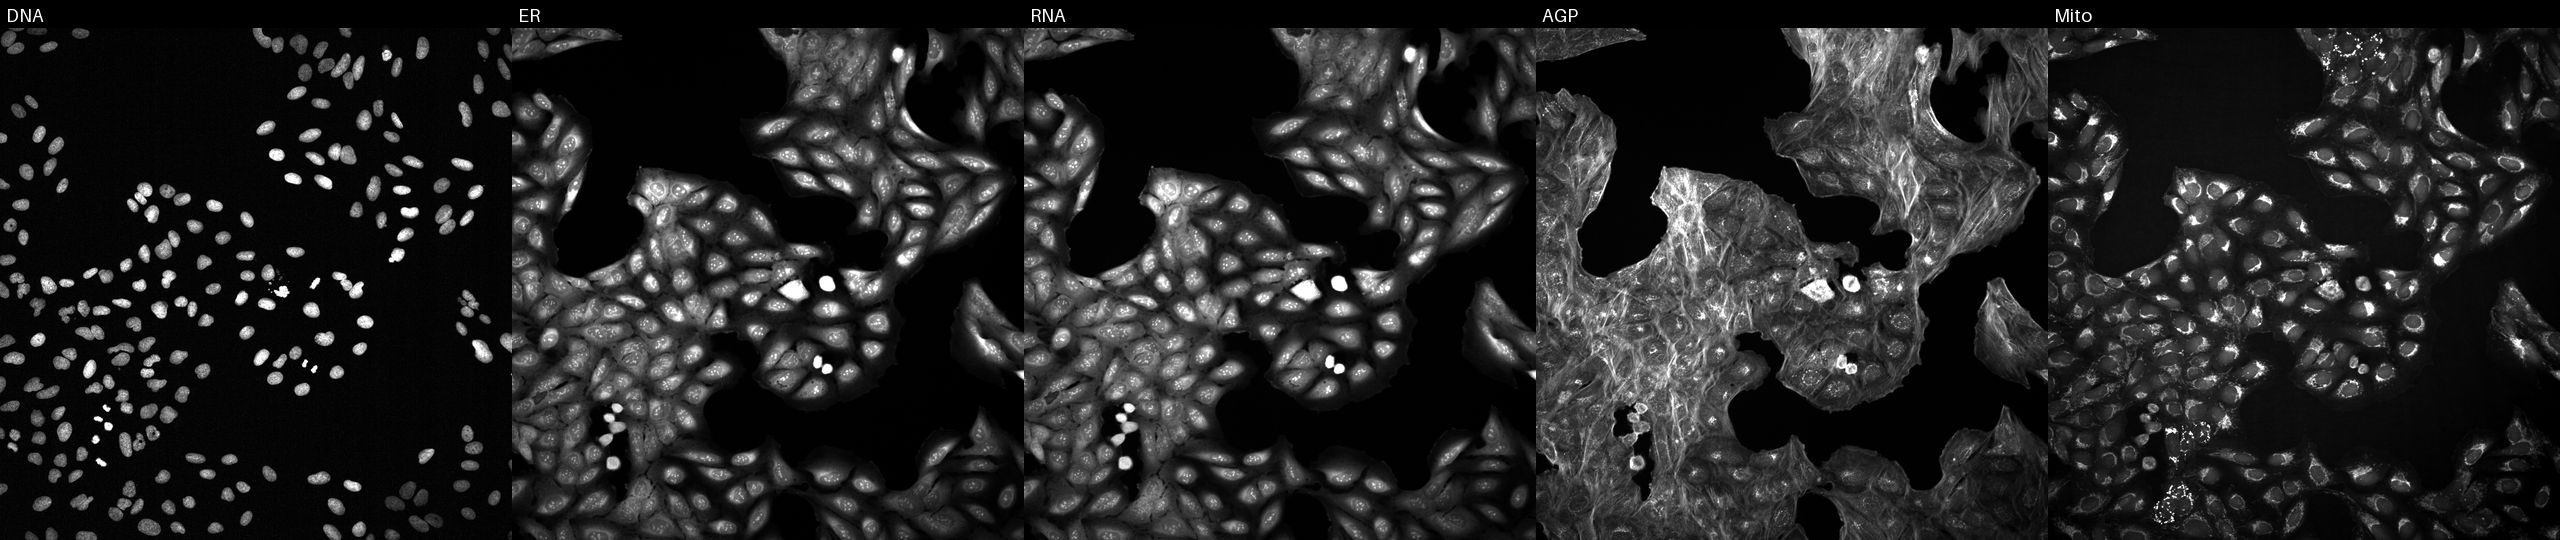
High-content fluorescence microscopy (Cell Painting). Cell line: U2OS. Perturbation: exposed to DMSO alone as a negative control. The five panels, left to right, show DNA (nuclei); ER (endoplasmic reticulum); RNA (nucleoli and cytoplasmic RNA); AGP (actin cytoskeleton, Golgi, and plasma membrane); Mito (mitochondria). Source 2, plate 1053601763, well G02.